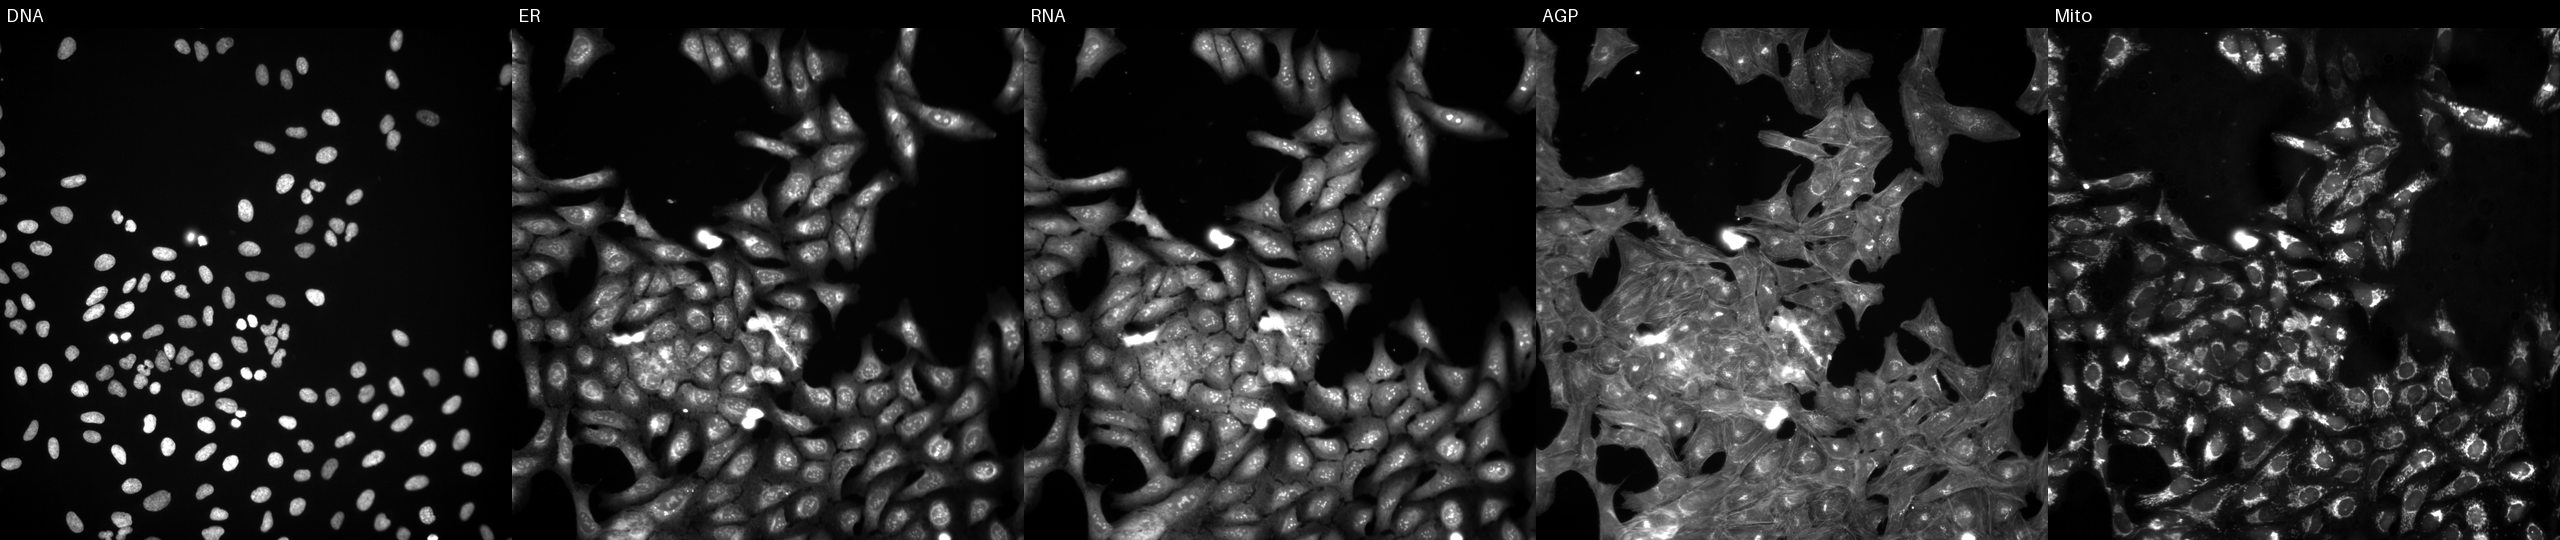
Five-channel Cell Painting image of U2OS cells treated with a small-molecule compound (JUMP id JCP2022_066287). The five panels, left to right, show Hoechst 33342, concanavalin A, SYTO 14, phalloidin and WGA, MitoTracker. Source 3, plate JCPQC053, well I24.